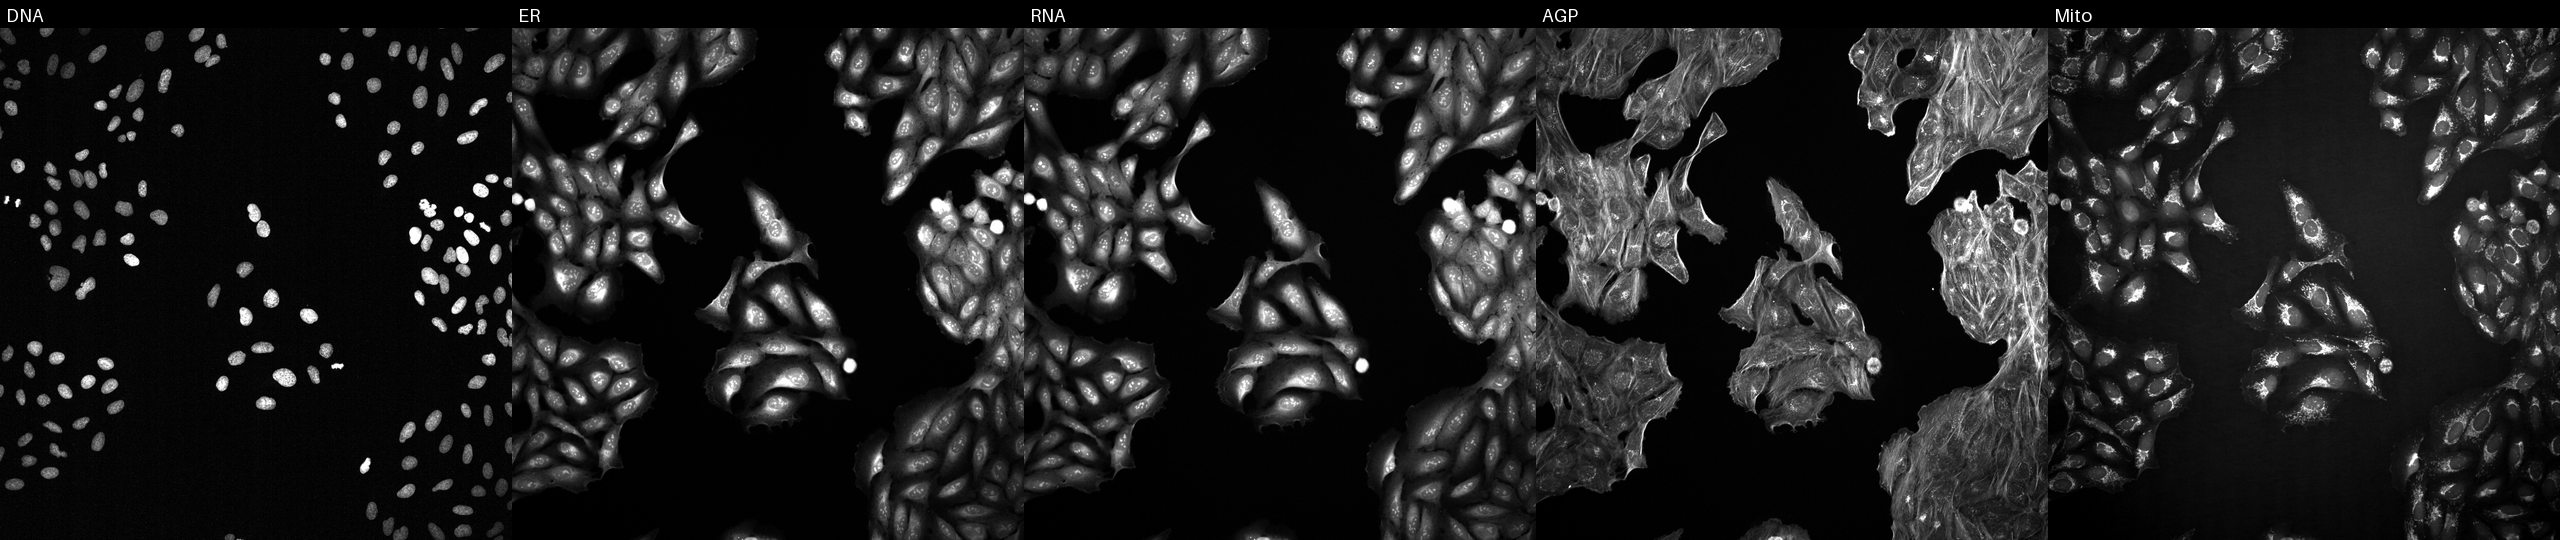
High-content fluorescence microscopy (Cell Painting). Cell line: U2OS. Perturbation: treated with DMSO vehicle only (negative control). From left to right: DNA, ER, RNA, AGP, and Mito.